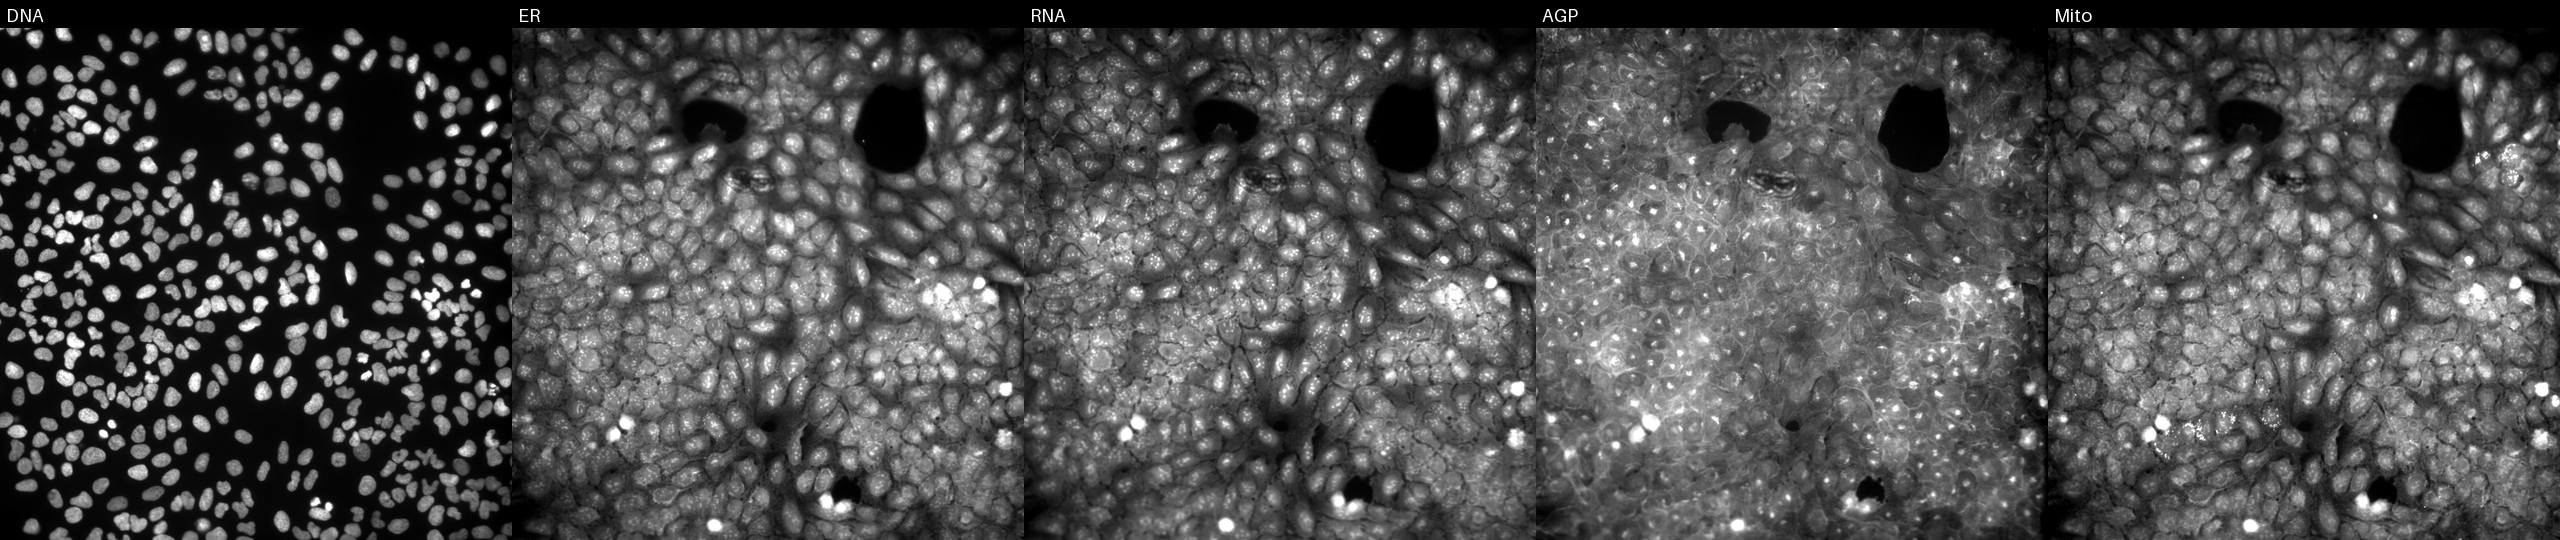
High-content fluorescence microscopy (Cell Painting). Cell line: U2OS. Perturbation: exposed to a small-molecule compound [SMILES: CN(C)CC(O)CN1C(=O)N(CN2C(=O)N(CC(O)CN(C)C)C(=O)C2(C)C)C(C)(C)C1=O]. From left to right: DNA, ER, RNA, AGP, and Mito.